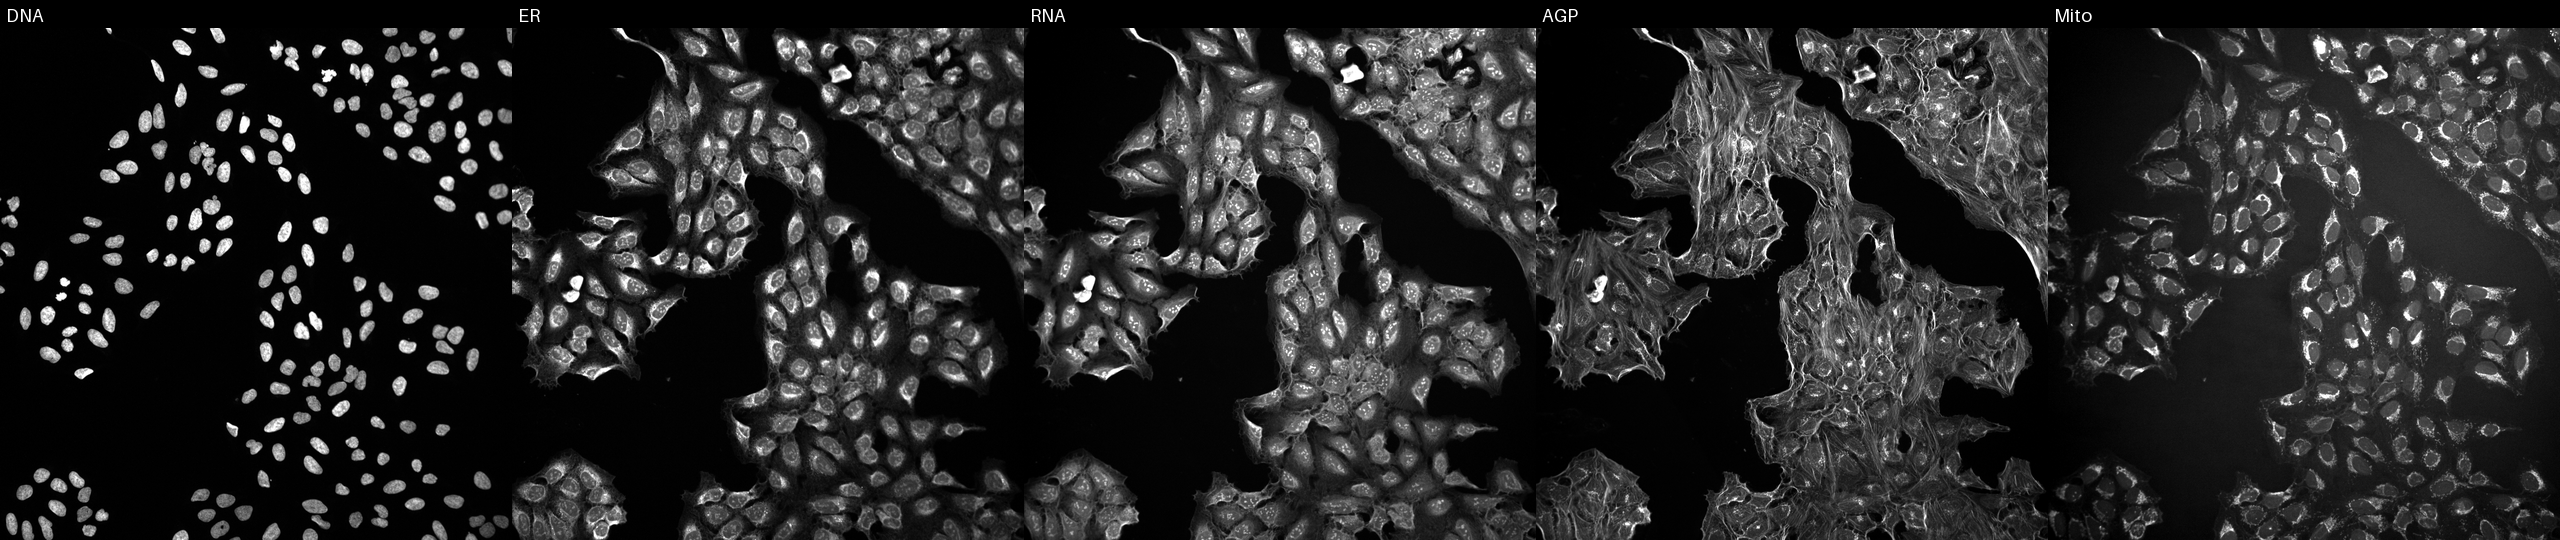
The five panels, left to right, show DNA (nuclei); ER (endoplasmic reticulum); RNA (nucleoli and cytoplasmic RNA); AGP (actin cytoskeleton, Golgi, and plasma membrane); Mito (mitochondria). U2OS osteosarcoma cells in an empty control well (no perturbation). Cell Painting assay, JUMP-CP dataset.